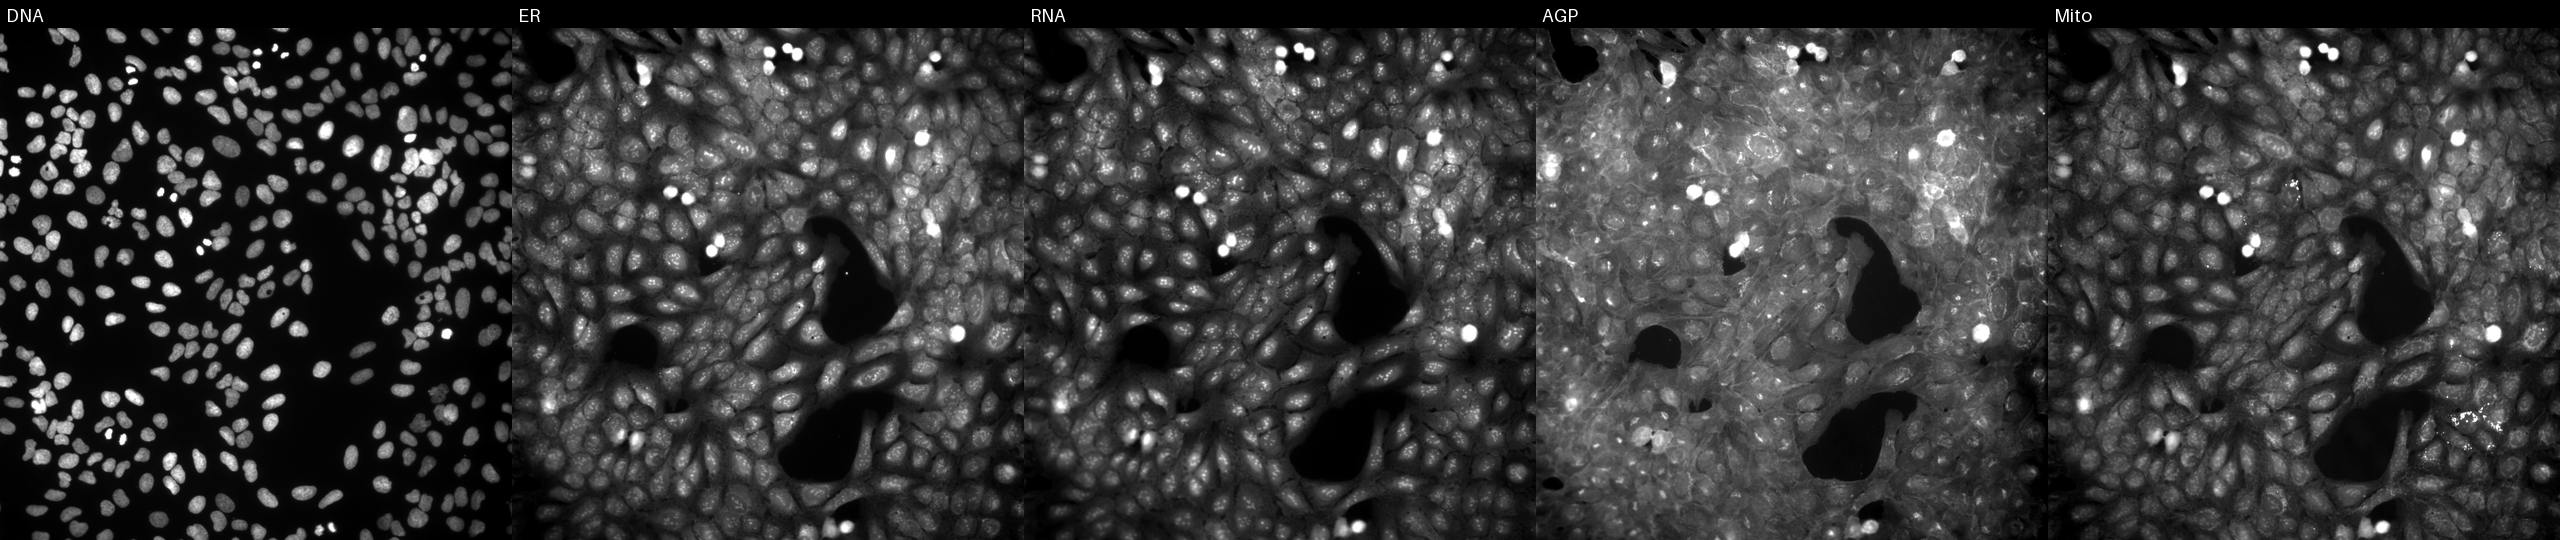
JUMP Cell Painting — COMPOUND plate. U2OS cells exposed to a small-molecule compound (InChIKey QGQXUJOCMIBDOI-UHFFFAOYSA-N) (JUMP id JCP2022_073319). The five panels, left to right, show DNA (nuclei); ER (endoplasmic reticulum); RNA (nucleoli and cytoplasmic RNA); AGP (actin cytoskeleton, Golgi, and plasma membrane); Mito (mitochondria). Source 9, plate GR00003382, well X18.